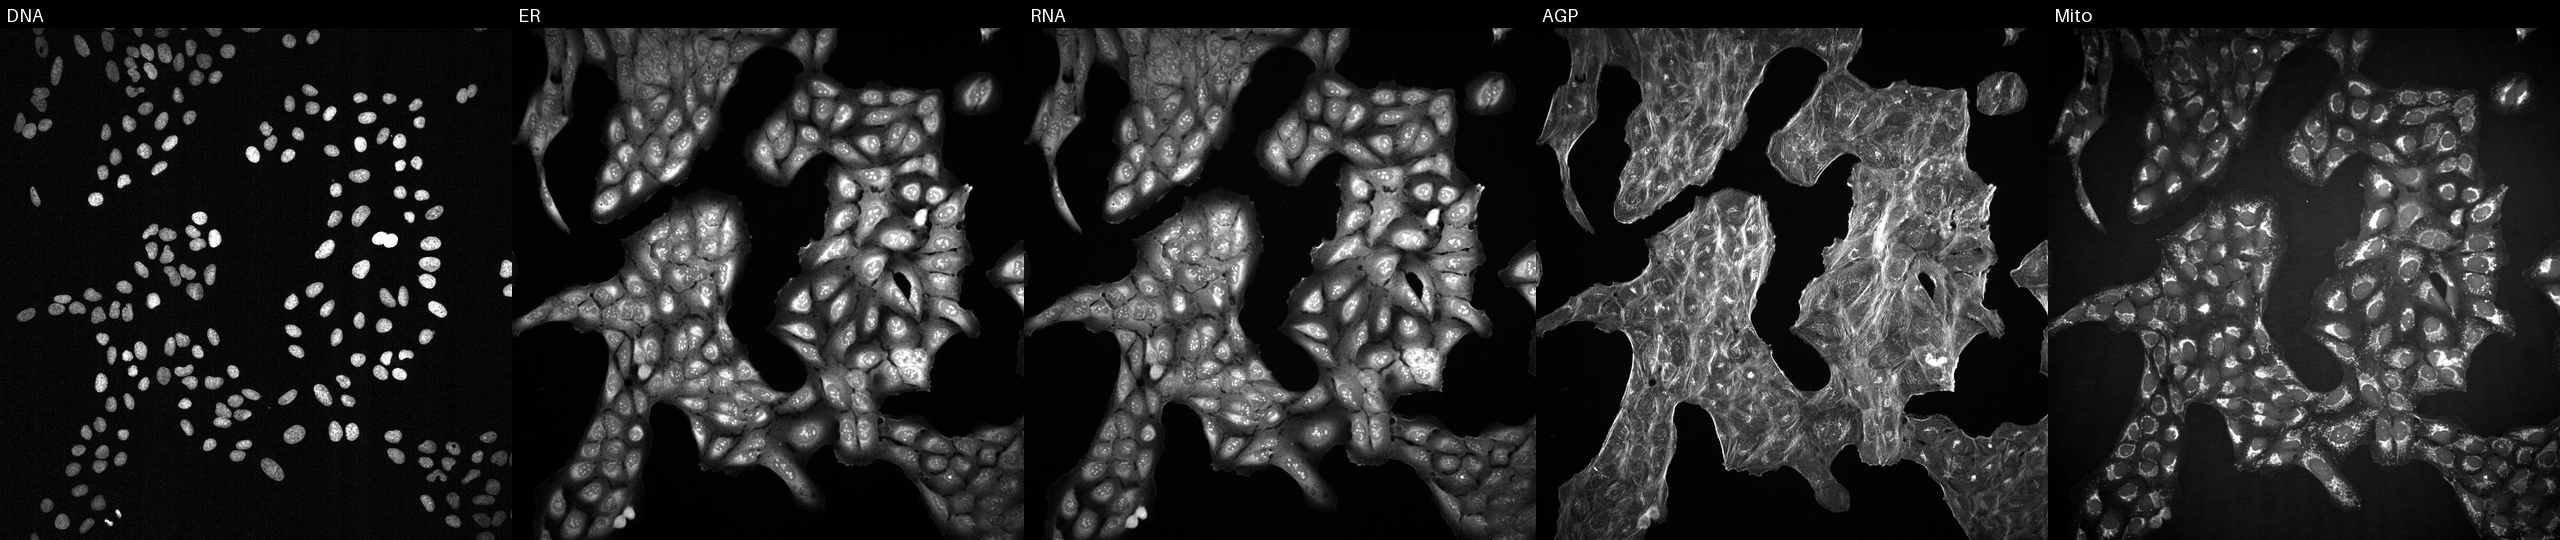
Five-channel Cell Painting image of U2OS cells treated with DMSO vehicle only (negative control) (JUMP id JCP2022_033924). The five panels, left to right, show DNA, ER, RNA, AGP, and Mito.